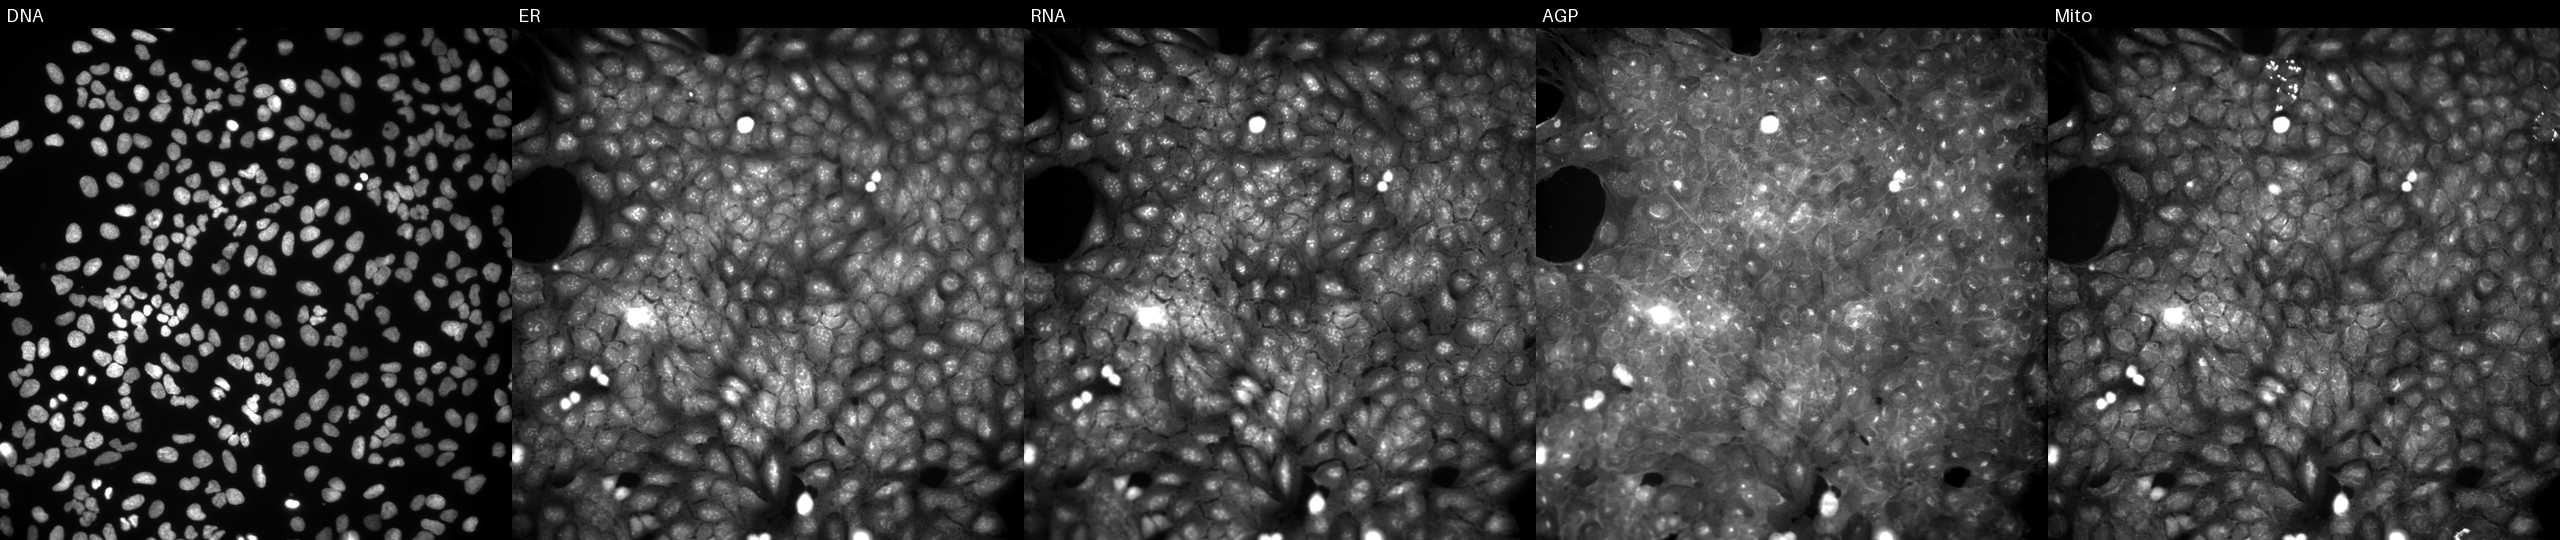
Five-channel Cell Painting image of U2OS cells exposed to a small-molecule compound (InChIKey BPKBZVSYAXDNAI-UHFFFAOYSA-N) [SMILES: C=c1[nH]n(-c2ccccc2)c(=O)c1=Cc1ccc(N2CCCC2)o1] (JUMP id JCP2022_007815). The five panels, left to right, show DNA, ER, RNA, AGP, and Mito.